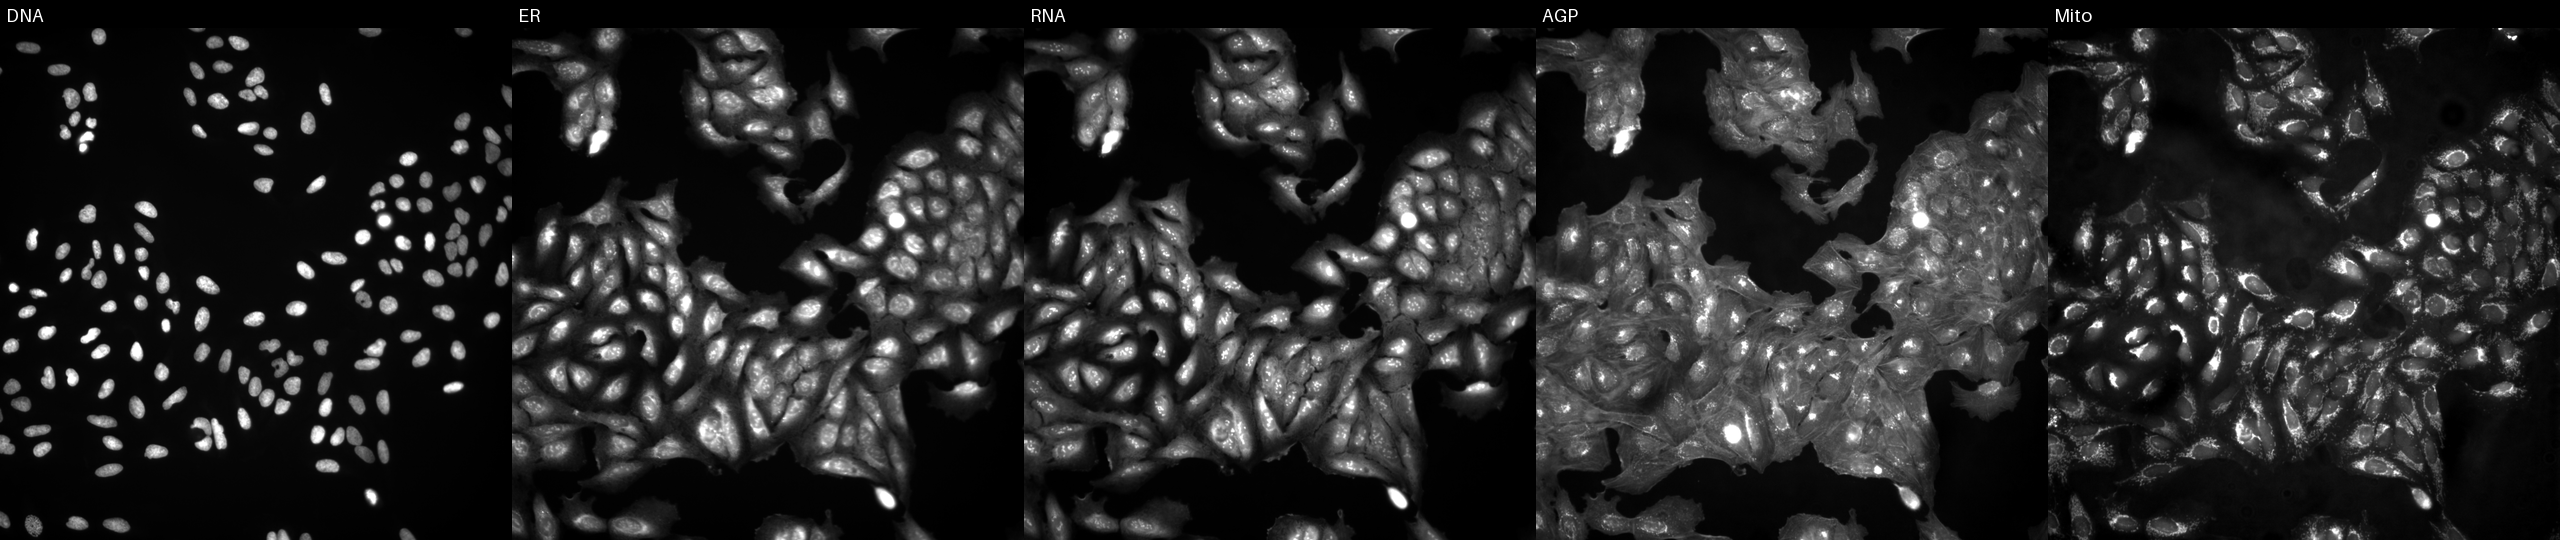
High-content fluorescence microscopy (Cell Painting). Cell line: U2OS. Perturbation: in an empty control well (no perturbation). Panels show, left to right, Hoechst 33342, concanavalin A, SYTO 14, phalloidin and WGA, MitoTracker. Source 4, plate BR00123946, well P20.